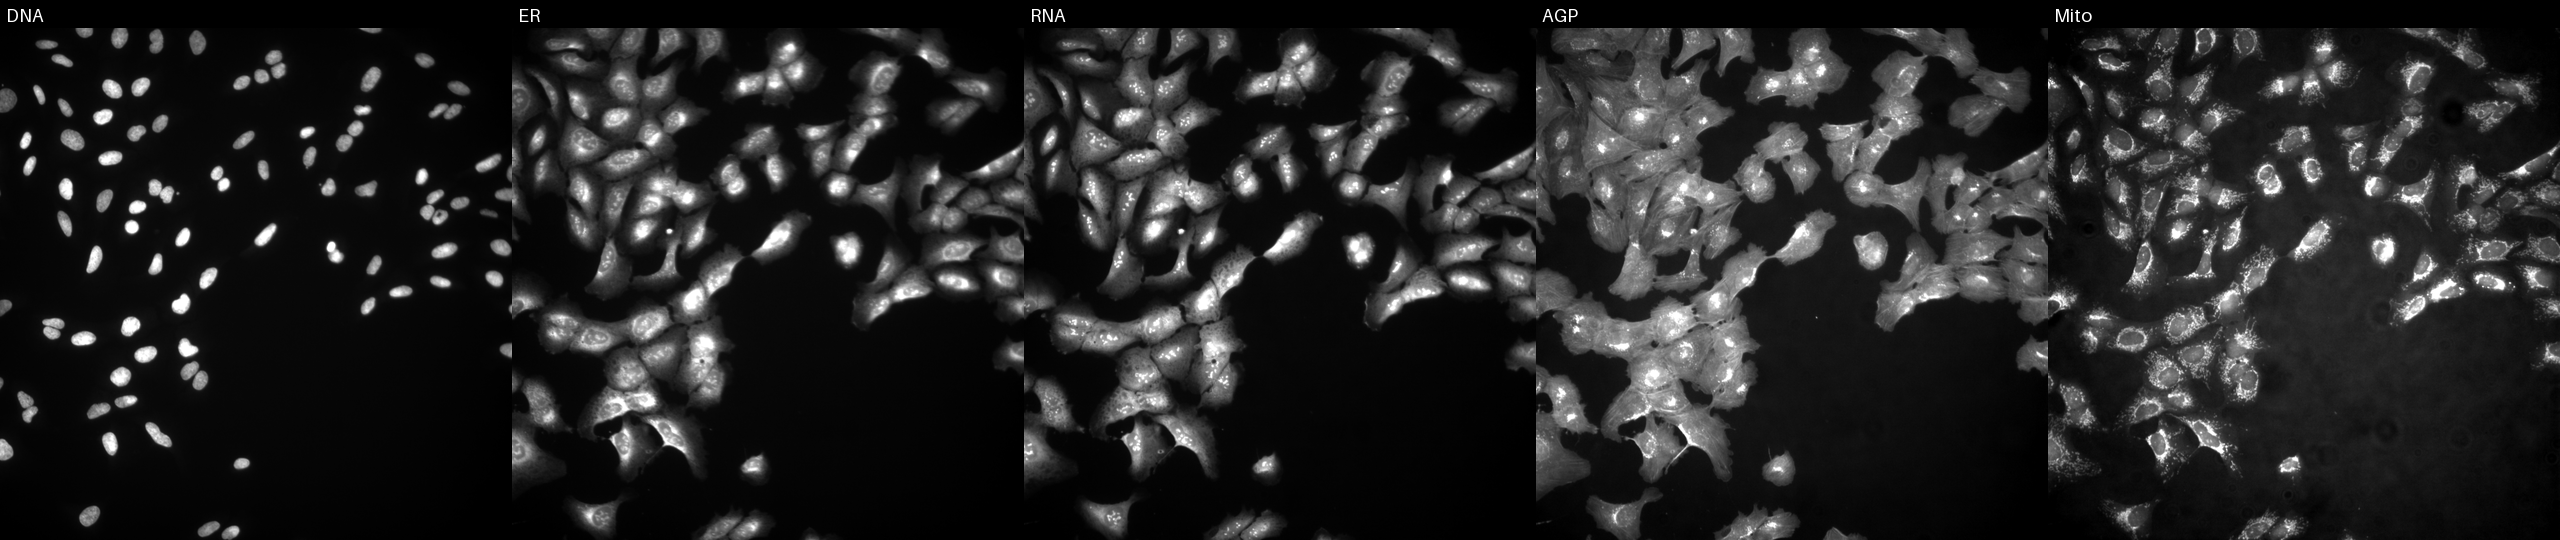
Channels (left→right): DNA, ER, RNA, AGP, and Mito. U2OS osteosarcoma cells overexpressing PRM2 via ORF transduction. Cell Painting assay, JUMP-CP dataset. Source 4, plate BR00123509, well B23.